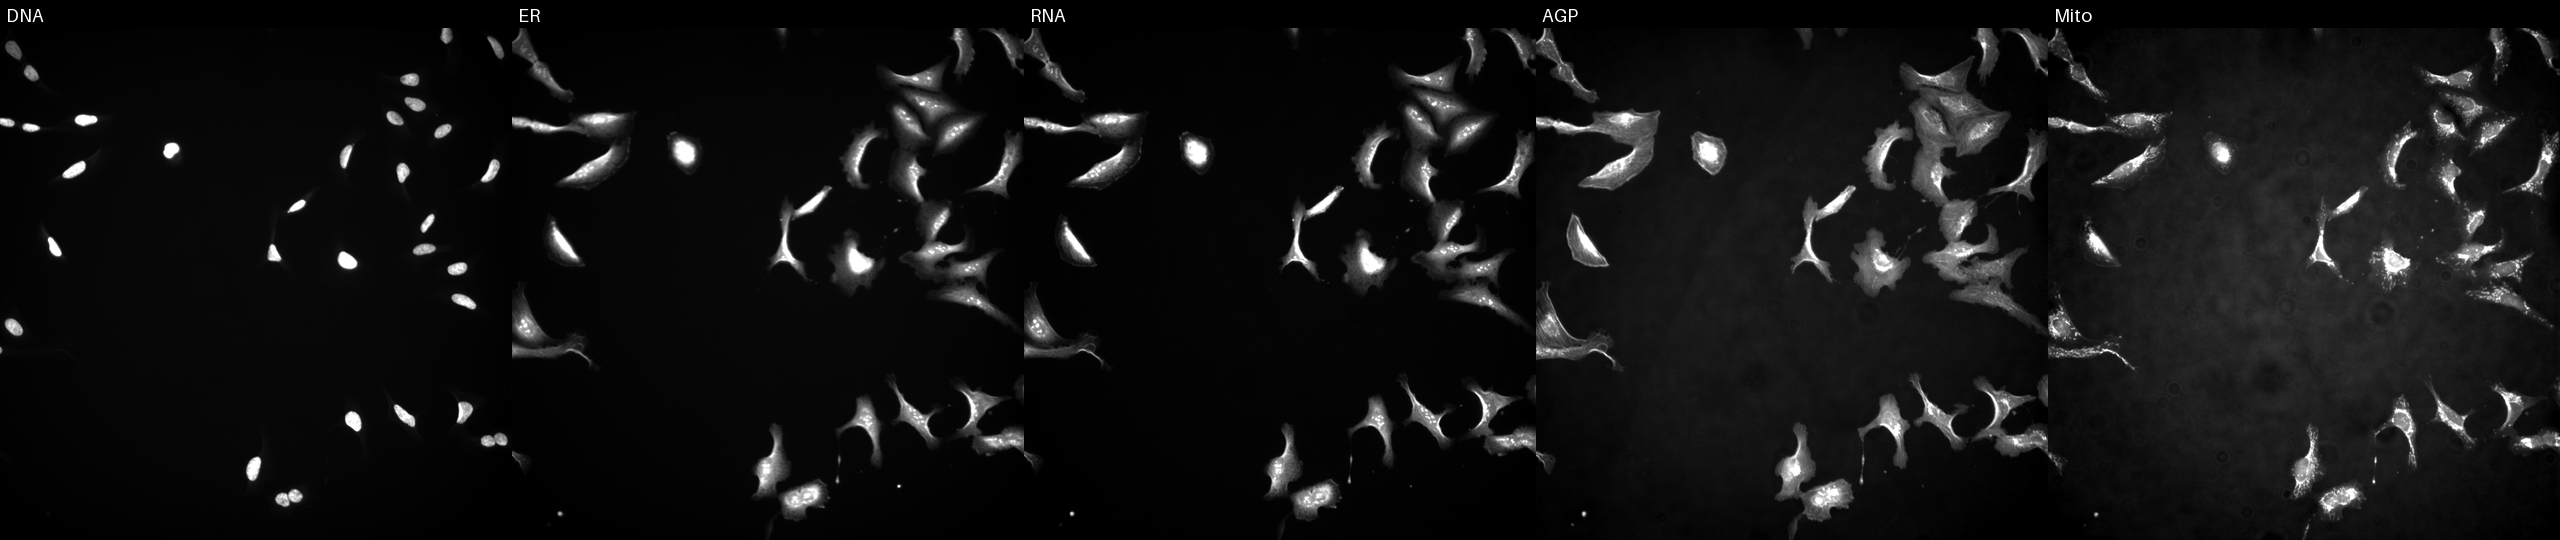
From left to right: DNA (nuclei); ER (endoplasmic reticulum); RNA (nucleoli and cytoplasmic RNA); AGP (actin cytoskeleton, Golgi, and plasma membrane); Mito (mitochondria). U2OS osteosarcoma cells expressing BFP (ORF negative control) (JUMP id JCP2022_915128). Cell Painting assay, JUMP-CP dataset. Source 4, plate BR00117035, well L04.